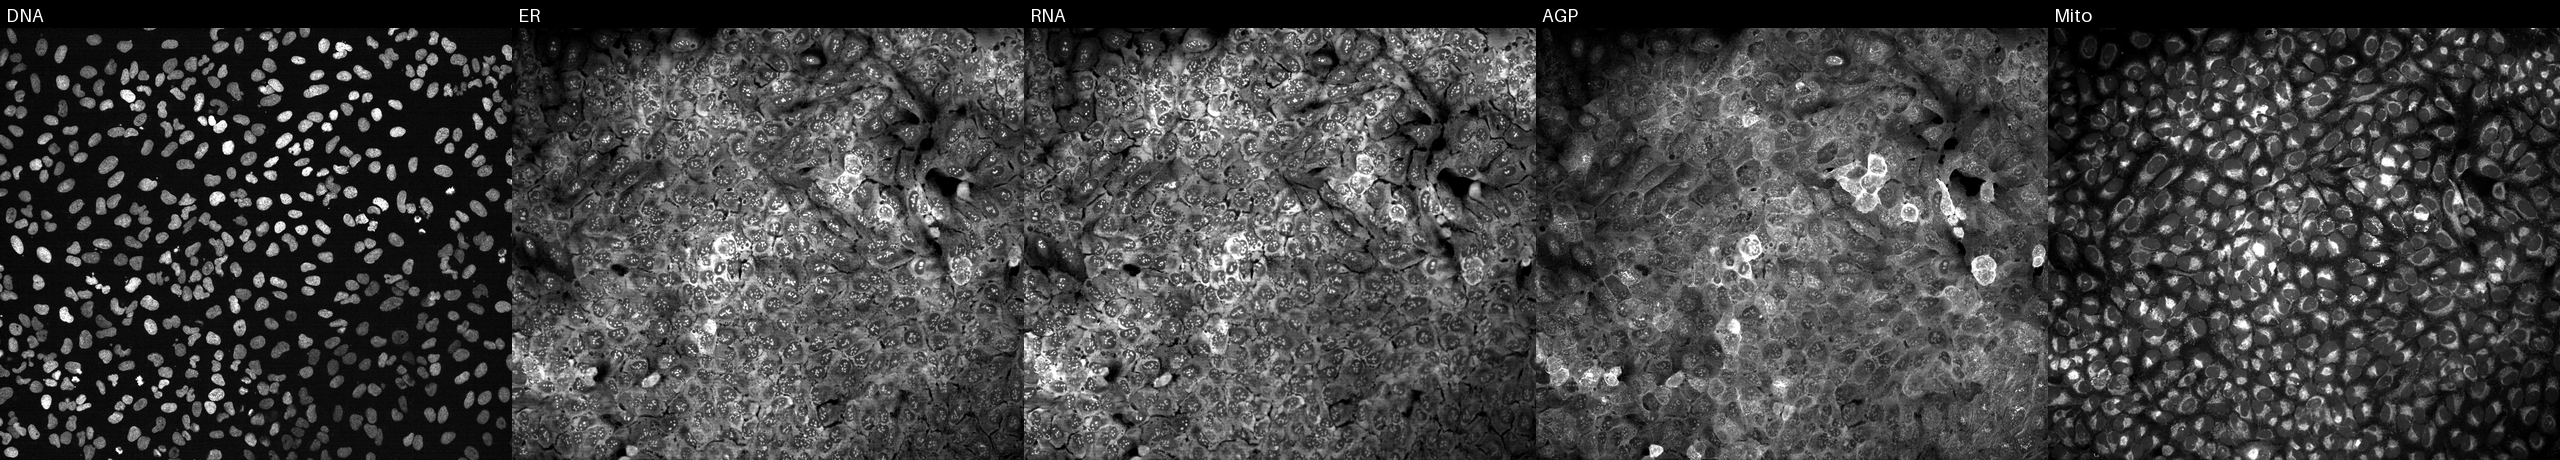
High-content fluorescence microscopy (Cell Painting). Cell line: U2OS. Perturbation: following CRISPR knockout of FKBP1B. From left to right: DNA (nuclei); ER (endoplasmic reticulum); RNA (nucleoli and cytoplasmic RNA); AGP (actin cytoskeleton, Golgi, and plasma membrane); Mito (mitochondria).